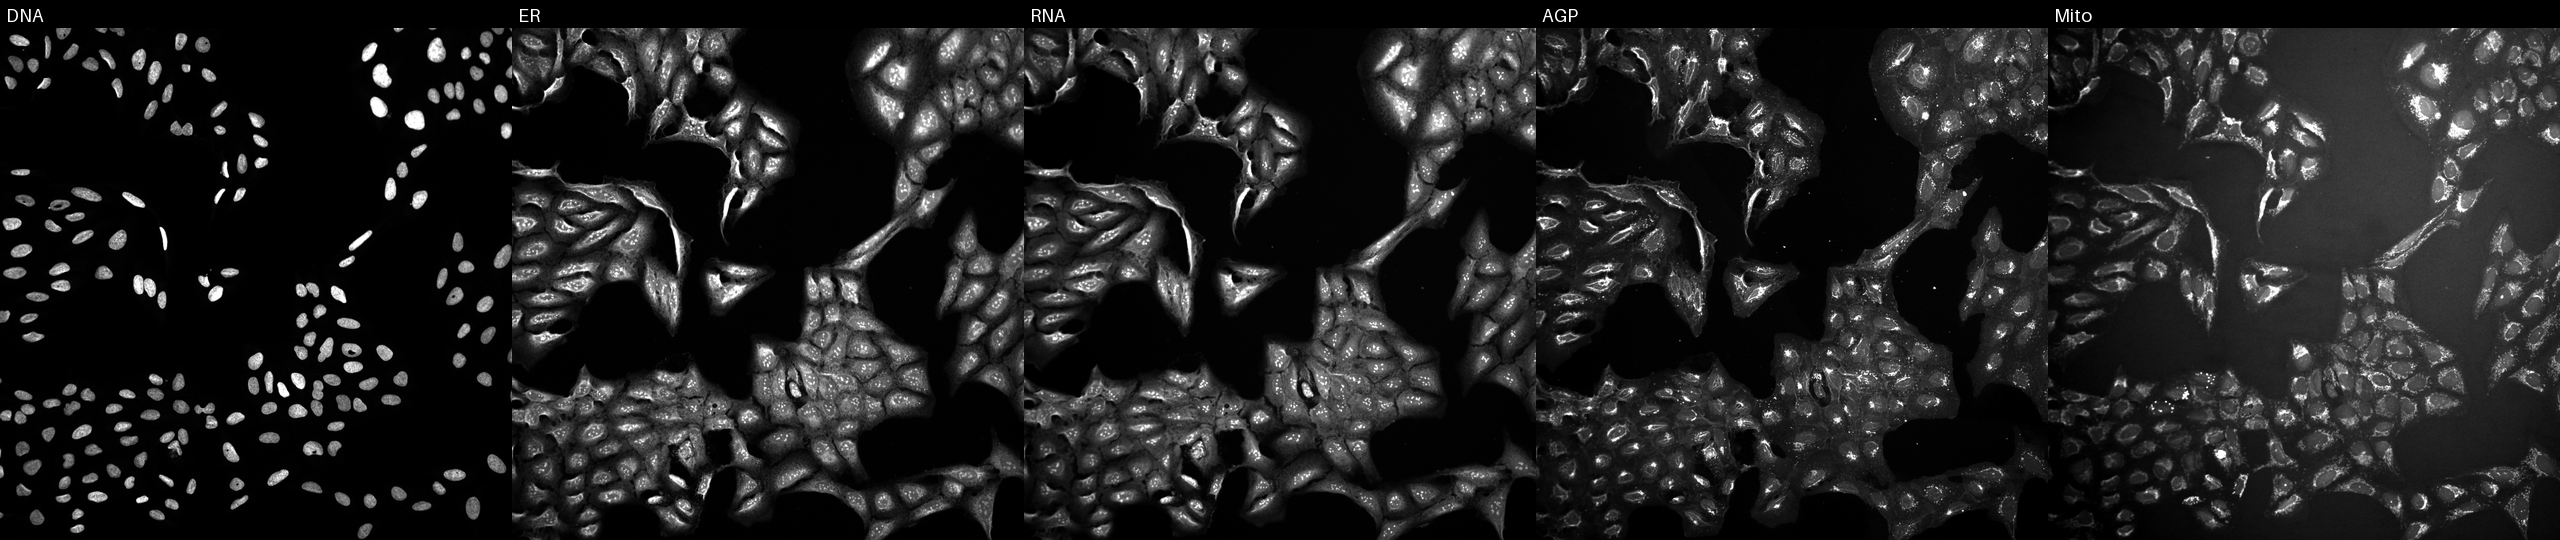
This image strip shows the five Cell Painting channels for a single field of U2OS cells perturbed with a small-molecule compound (InChIKey VHHVPDKNKPNKHY-UHFFFAOYSA-N) (JUMP id JCP2022_093956). Panels show, left to right, DNA (nuclei); ER (endoplasmic reticulum); RNA (nucleoli and cytoplasmic RNA); AGP (actin cytoskeleton, Golgi, and plasma membrane); Mito (mitochondria). Source 10, plate Dest210803-153958, well G24.